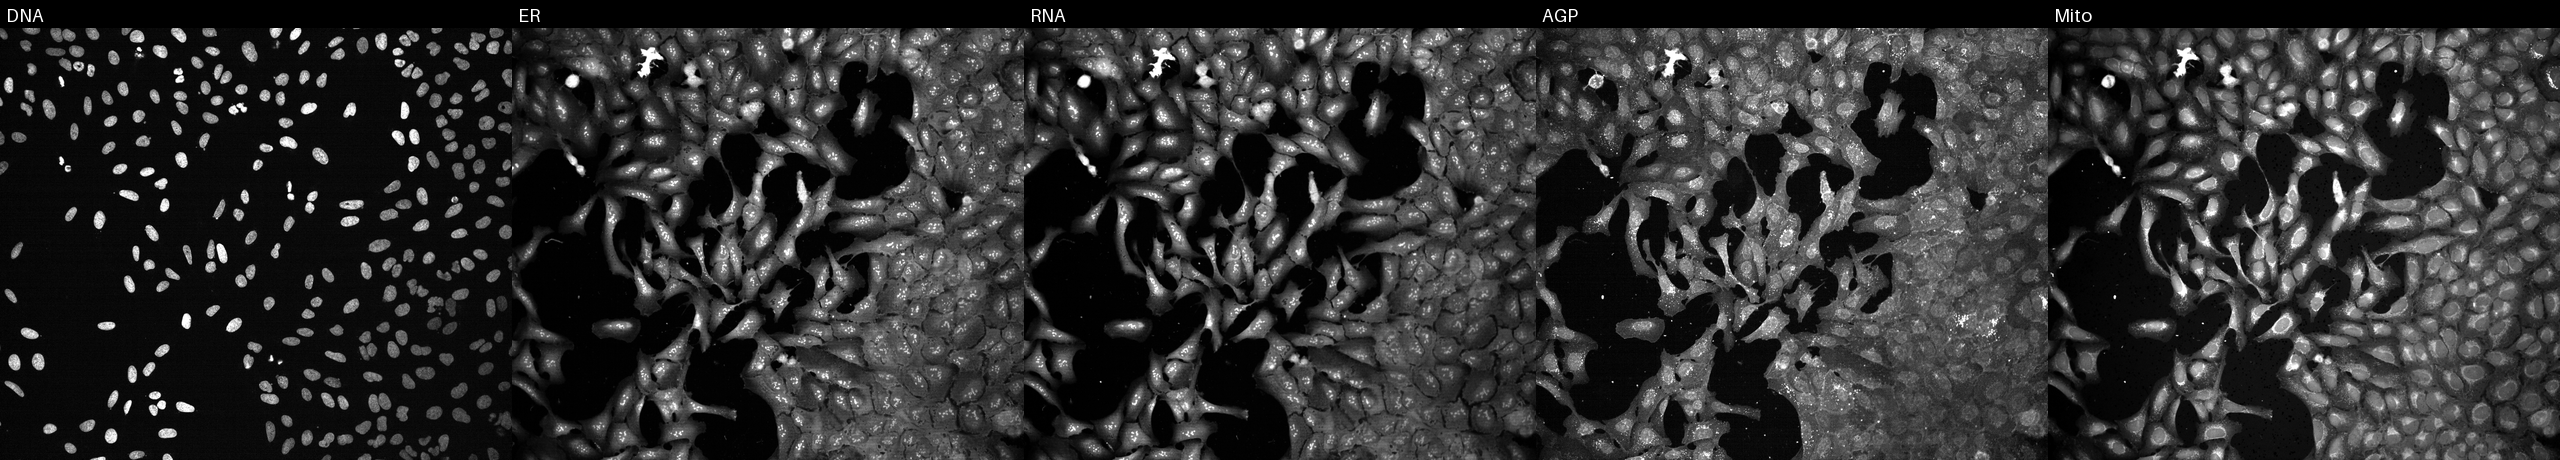
From left to right: Hoechst 33342, concanavalin A, SYTO 14, phalloidin and WGA, MitoTracker. U2OS osteosarcoma cells CRISPR-edited to disrupt ADA. Cell Painting assay, JUMP-CP dataset.